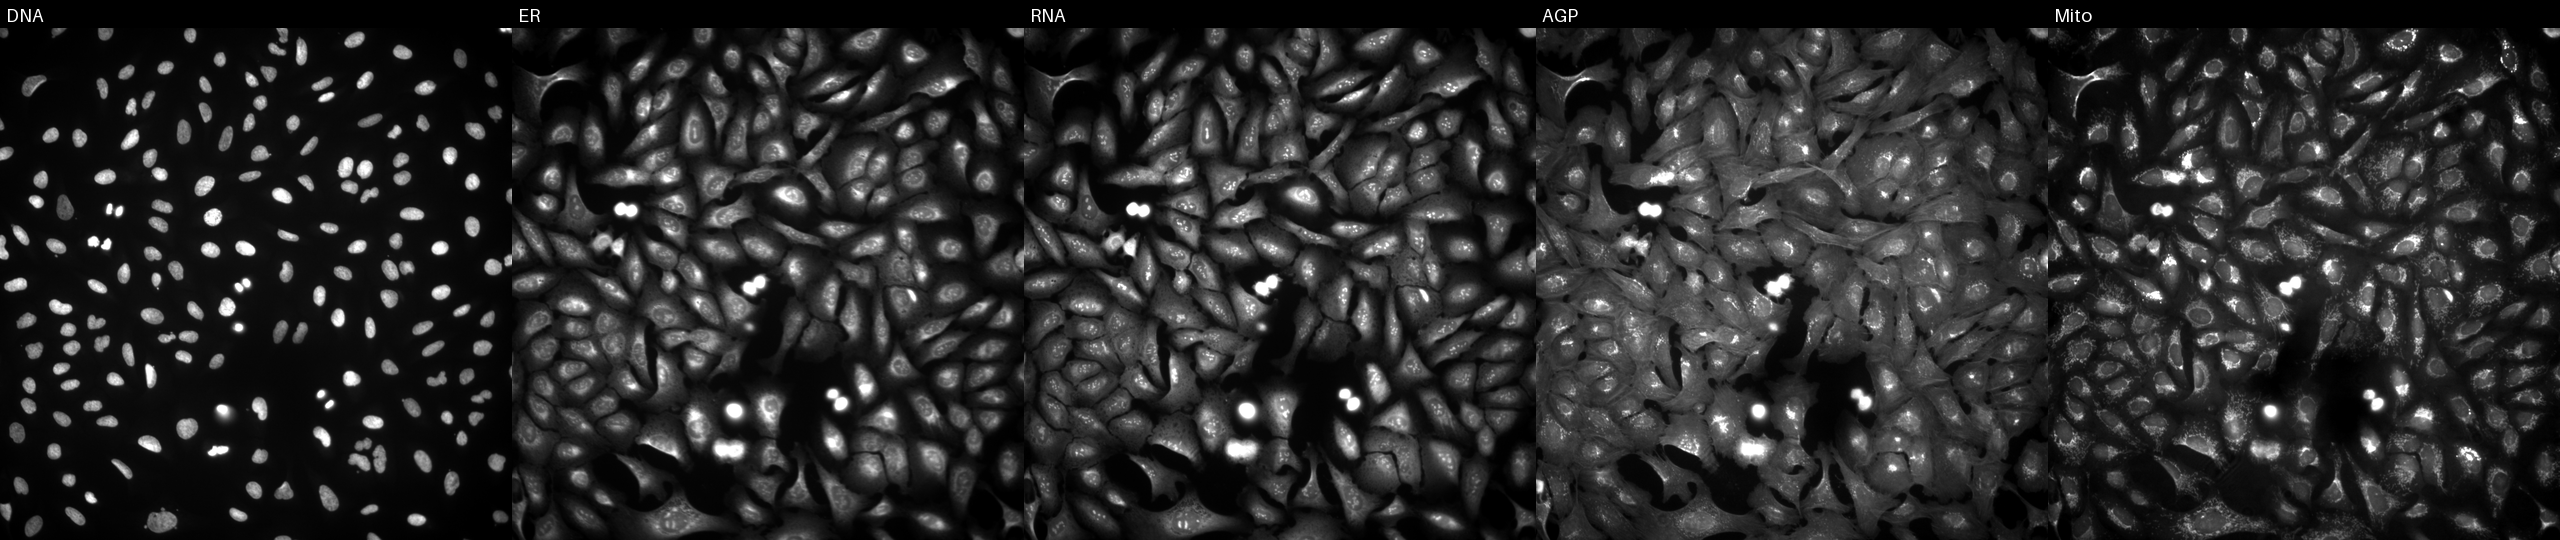
This image strip shows the five Cell Painting channels for a single field of U2OS cells with SNRPB overexpressed (ORF). Panels show, left to right, DNA, ER, RNA, AGP, and Mito.